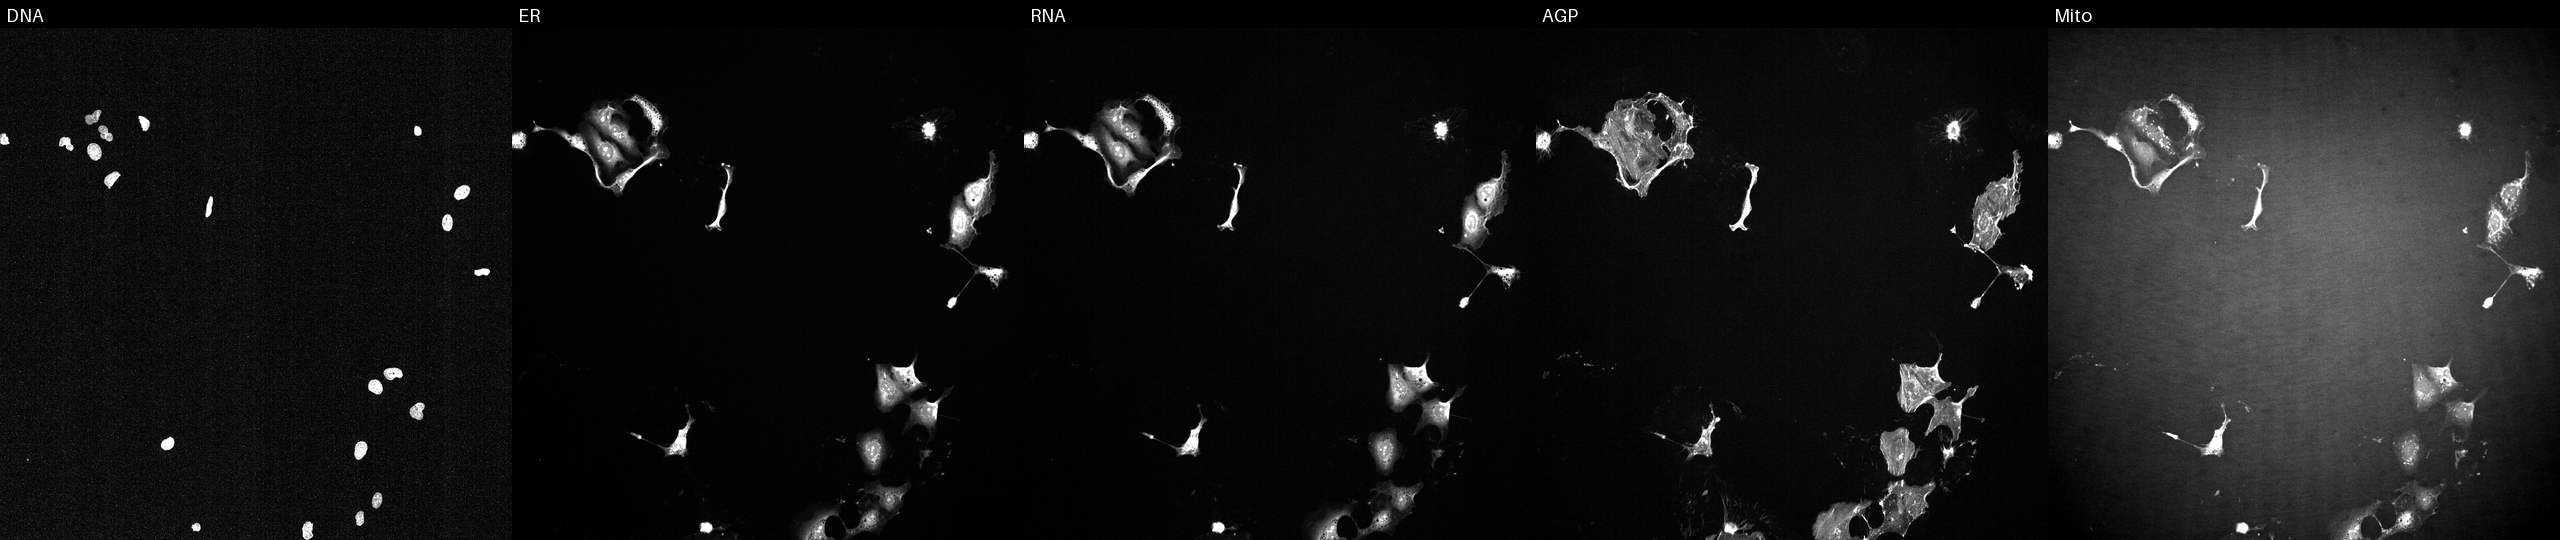
U2OS cells, Cell Painting assay, exposed to a small-molecule compound (InChIKey AJVXVYTVAAWZAP-UHFFFAOYSA-N) (JUMP id JCP2022_001890). Panels show, left to right, DNA (nuclei); ER (endoplasmic reticulum); RNA (nucleoli and cytoplasmic RNA); AGP (actin cytoskeleton, Golgi, and plasma membrane); Mito (mitochondria). Each panel is percentile-stretched 16-bit fluorescence. Source 2, plate 1053599503, well B01.